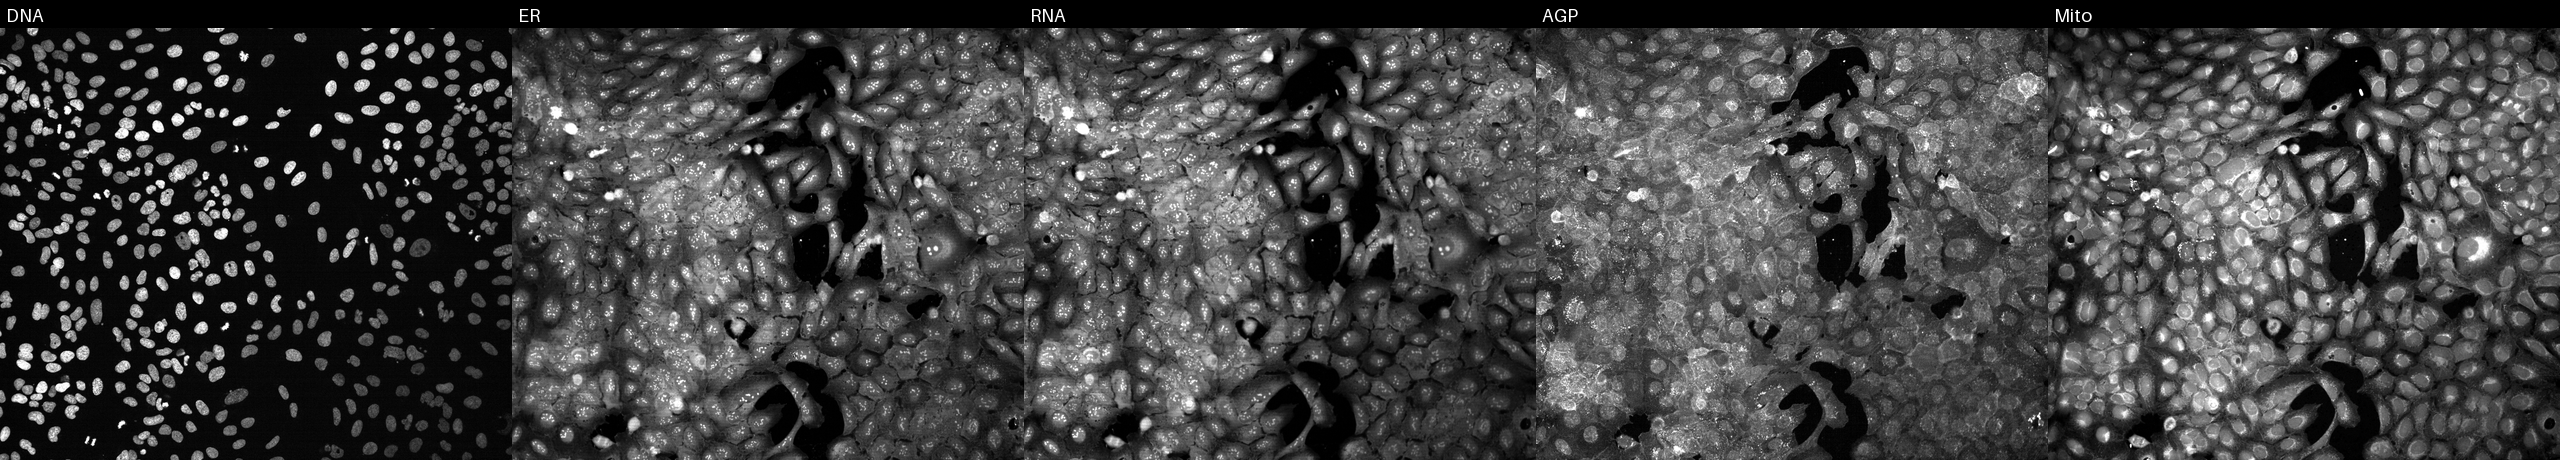
JUMP Cell Painting — CRISPR plate. U2OS cells following CRISPR knockout of DAO (JUMP id JCP2022_801673). Panels show, left to right, DNA, ER, RNA, AGP, and Mito. Source 13, plate CP-CC9-R1-01, well G18.